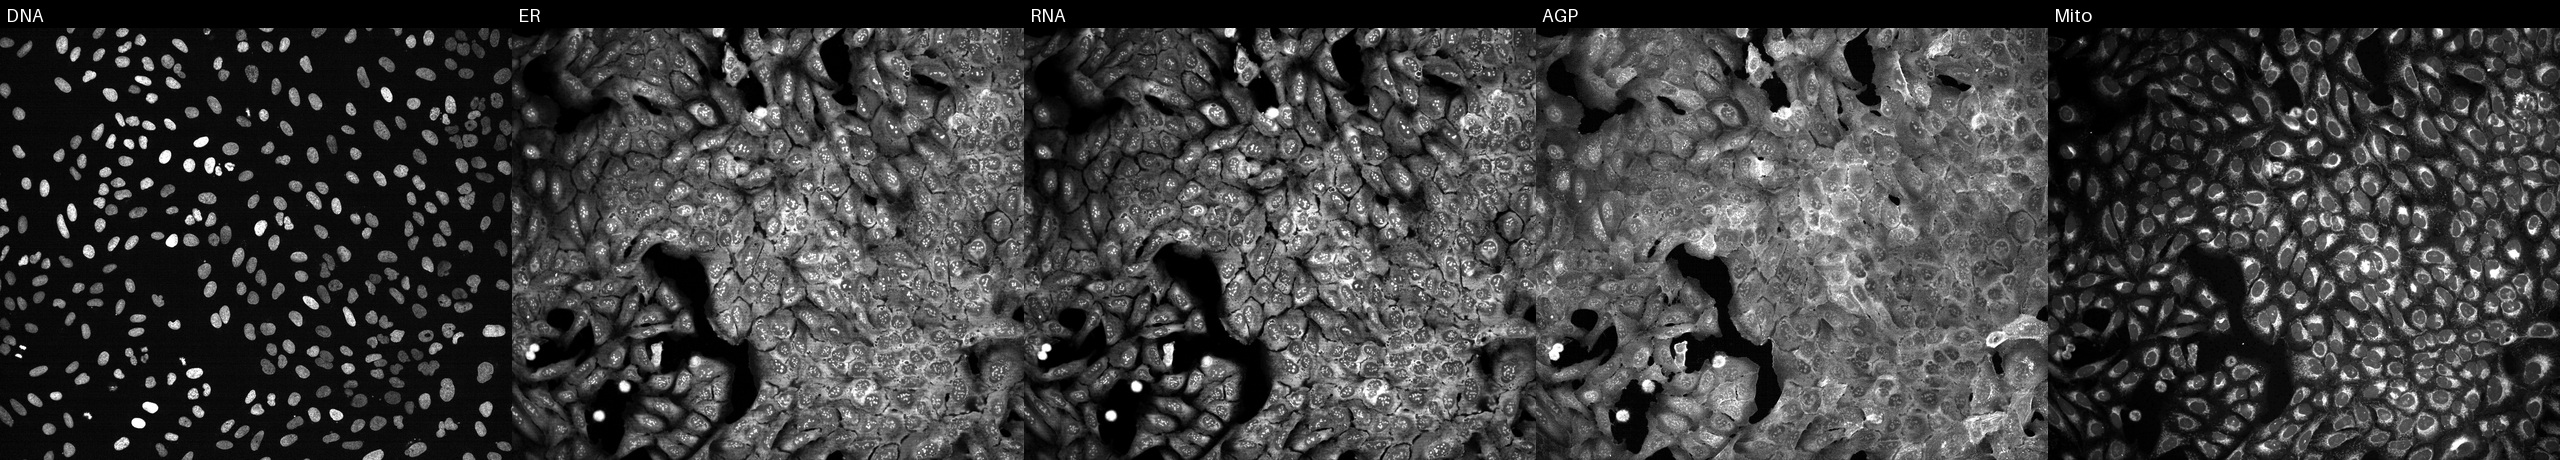
U2OS cells, Cell Painting assay, CRISPR-edited to disrupt SDS (JUMP id JCP2022_806241). From left to right: DNA (nuclei); ER (endoplasmic reticulum); RNA (nucleoli and cytoplasmic RNA); AGP (actin cytoskeleton, Golgi, and plasma membrane); Mito (mitochondria). Each panel is percentile-stretched 16-bit fluorescence.